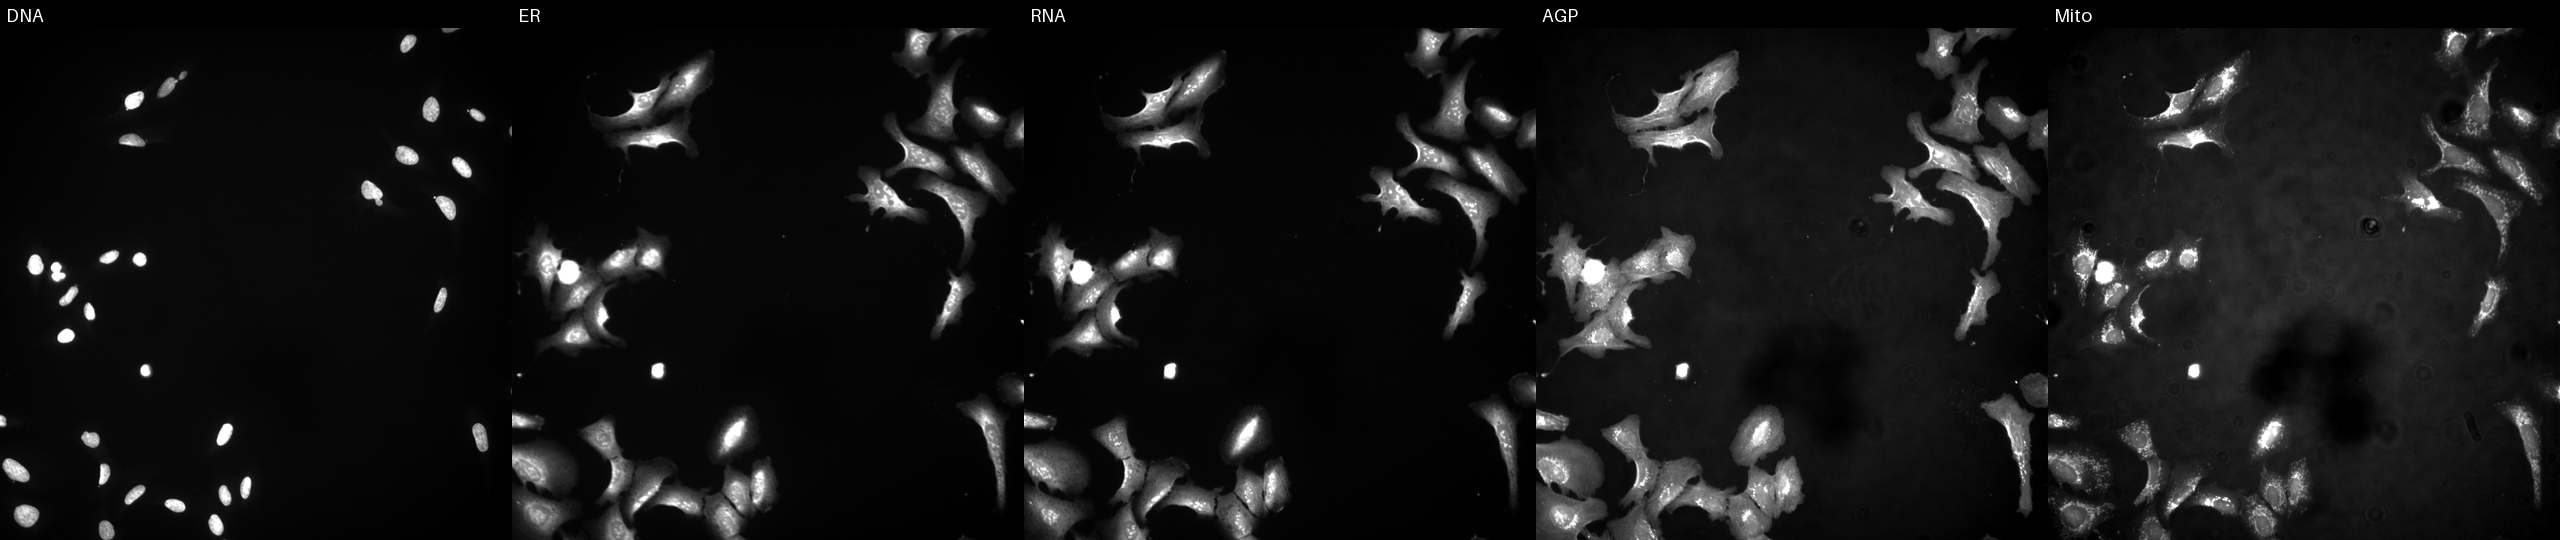
Panels show, left to right, DNA (nuclei); ER (endoplasmic reticulum); RNA (nucleoli and cytoplasmic RNA); AGP (actin cytoskeleton, Golgi, and plasma membrane); Mito (mitochondria). U2OS osteosarcoma cells transduced with an ORF construct for TRMU. Cell Painting assay, JUMP-CP dataset.